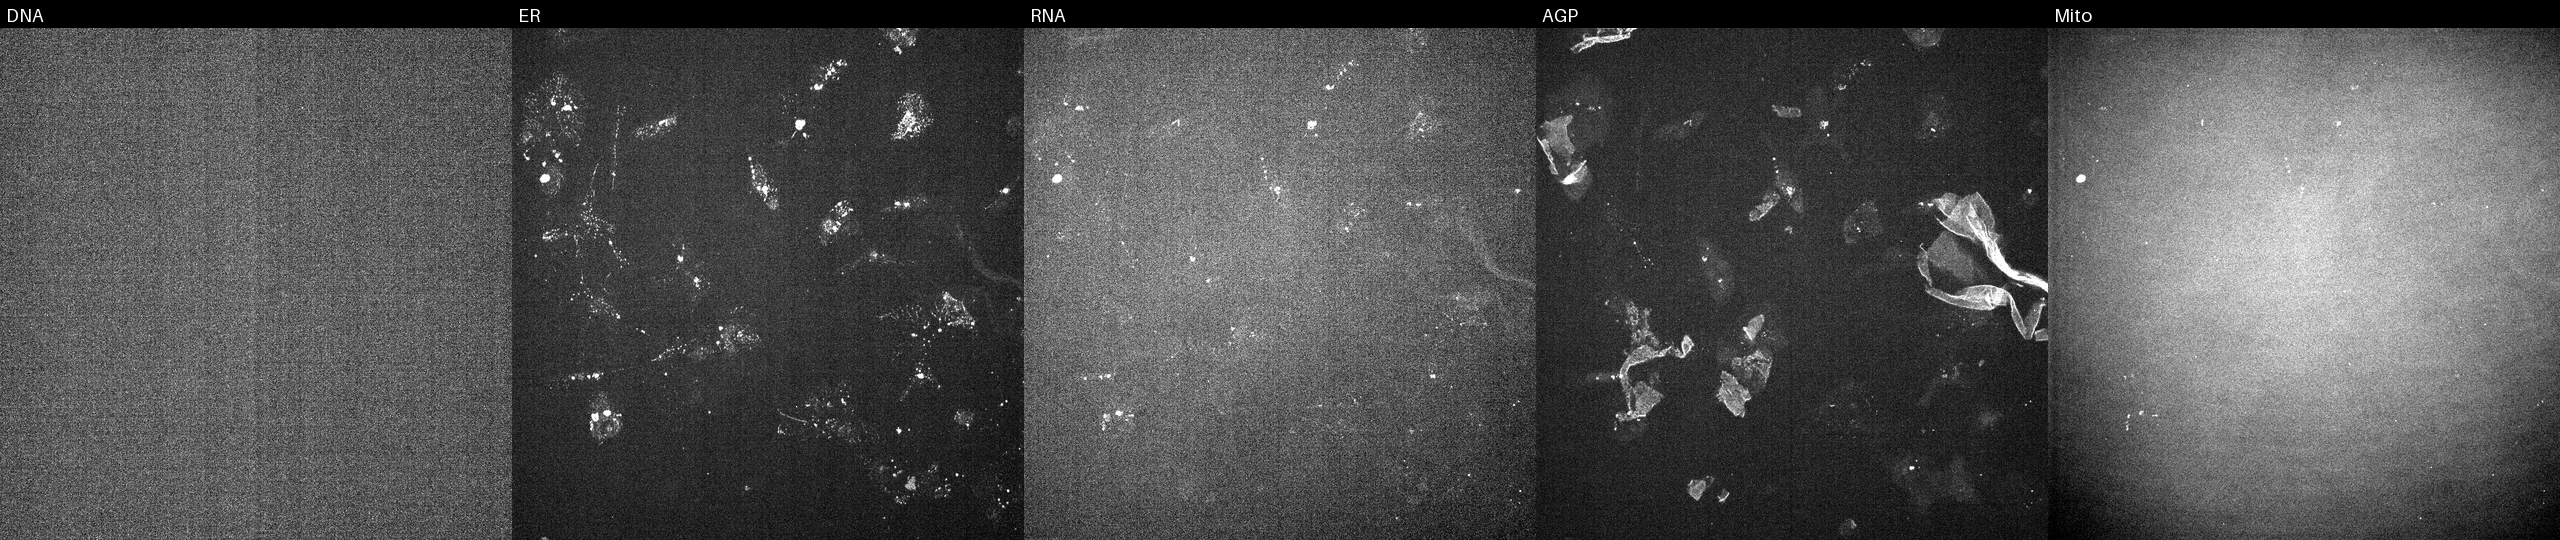
High-content fluorescence microscopy (Cell Painting). Cell line: U2OS. Perturbation: treated with a small-molecule compound (InChIKey LSFLAQVDISHMNB-UHFFFAOYSA-N) [SMILES: N=c1[nH]cnc2c1c(-c1cccc(OCc3ccccc3)c1)cn2C1CC(CN2CCCC2)C1] (JUMP id JCP2022_051415). From left to right: DNA (nuclei); ER (endoplasmic reticulum); RNA (nucleoli and cytoplasmic RNA); AGP (actin cytoskeleton, Golgi, and plasma membrane); Mito (mitochondria). Source 6, plate 110000293093, well H14.